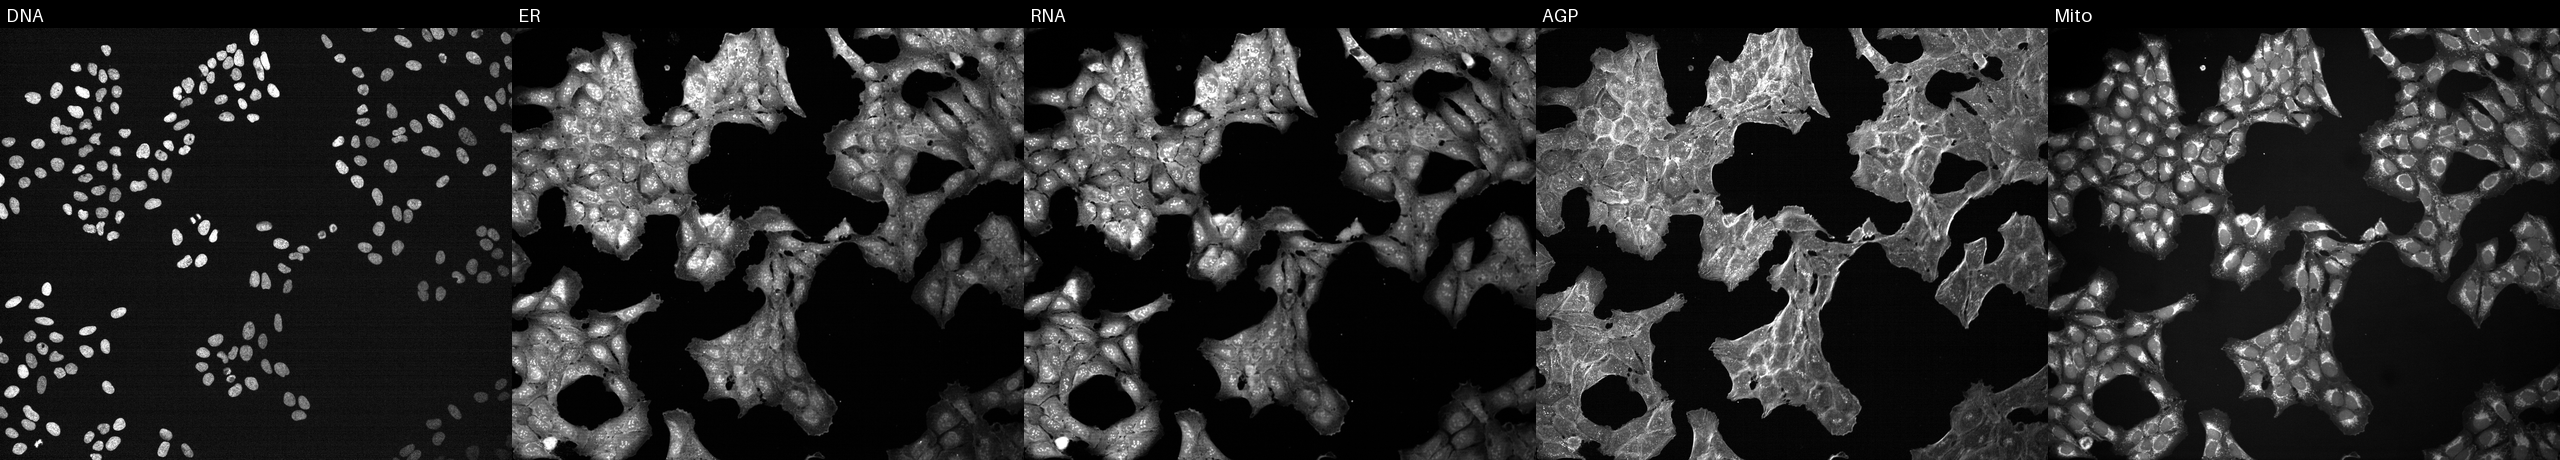
Five-channel Cell Painting image of U2OS cells exposed to a small-molecule compound (InChIKey LRRMQNGSYOUANY-UHFFFAOYSA-N). Panels show, left to right, DNA (nuclei); ER (endoplasmic reticulum); RNA (nucleoli and cytoplasmic RNA); AGP (actin cytoskeleton, Golgi, and plasma membrane); Mito (mitochondria). Source 7, plate CP3-SC1-25, well K19.